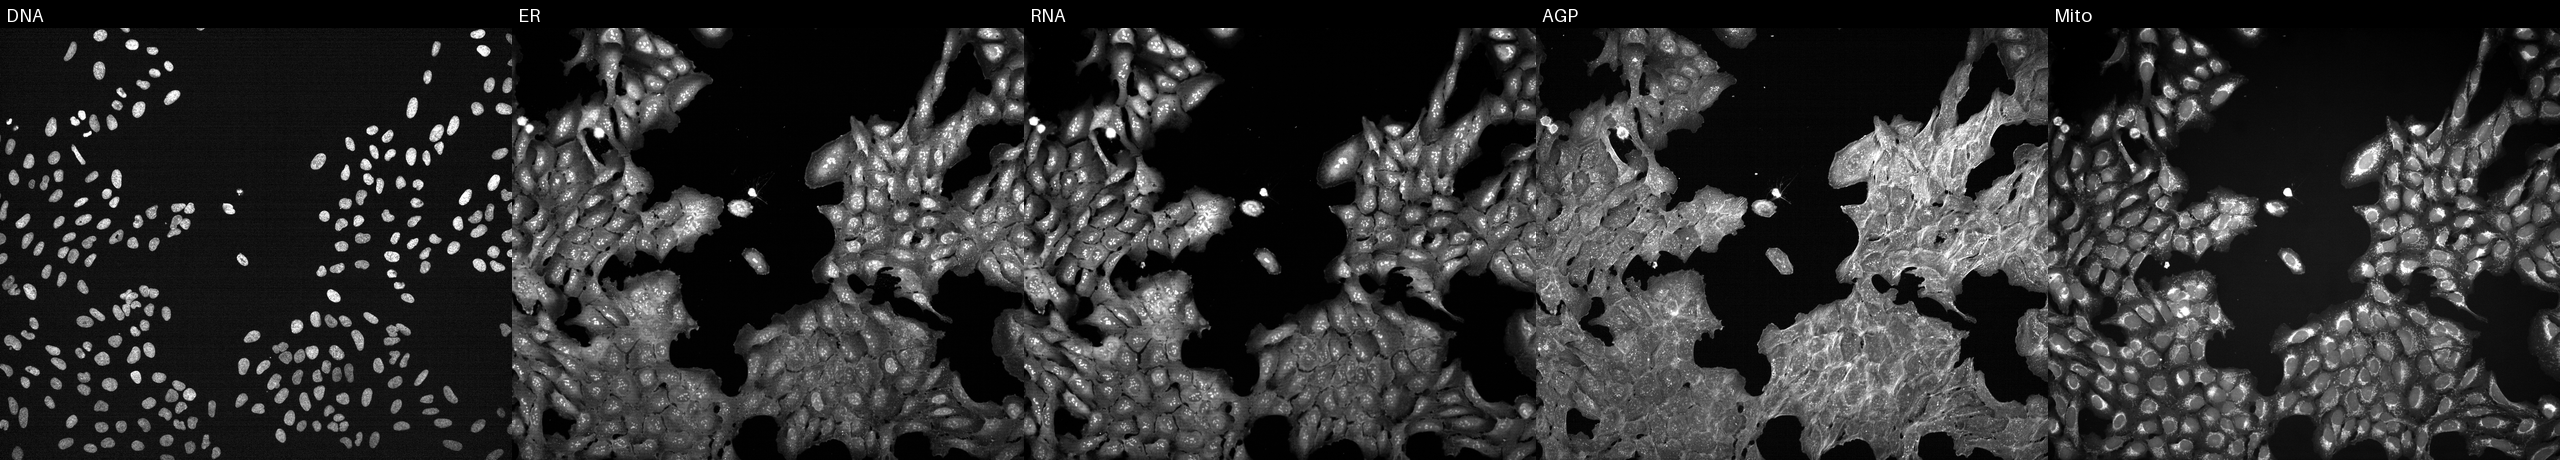
U2OS cells, Cell Painting assay, treated with DMSO vehicle only (negative control) (JUMP id JCP2022_033924). From left to right: DNA, ER, RNA, AGP, and Mito. Each panel is percentile-stretched 16-bit fluorescence.